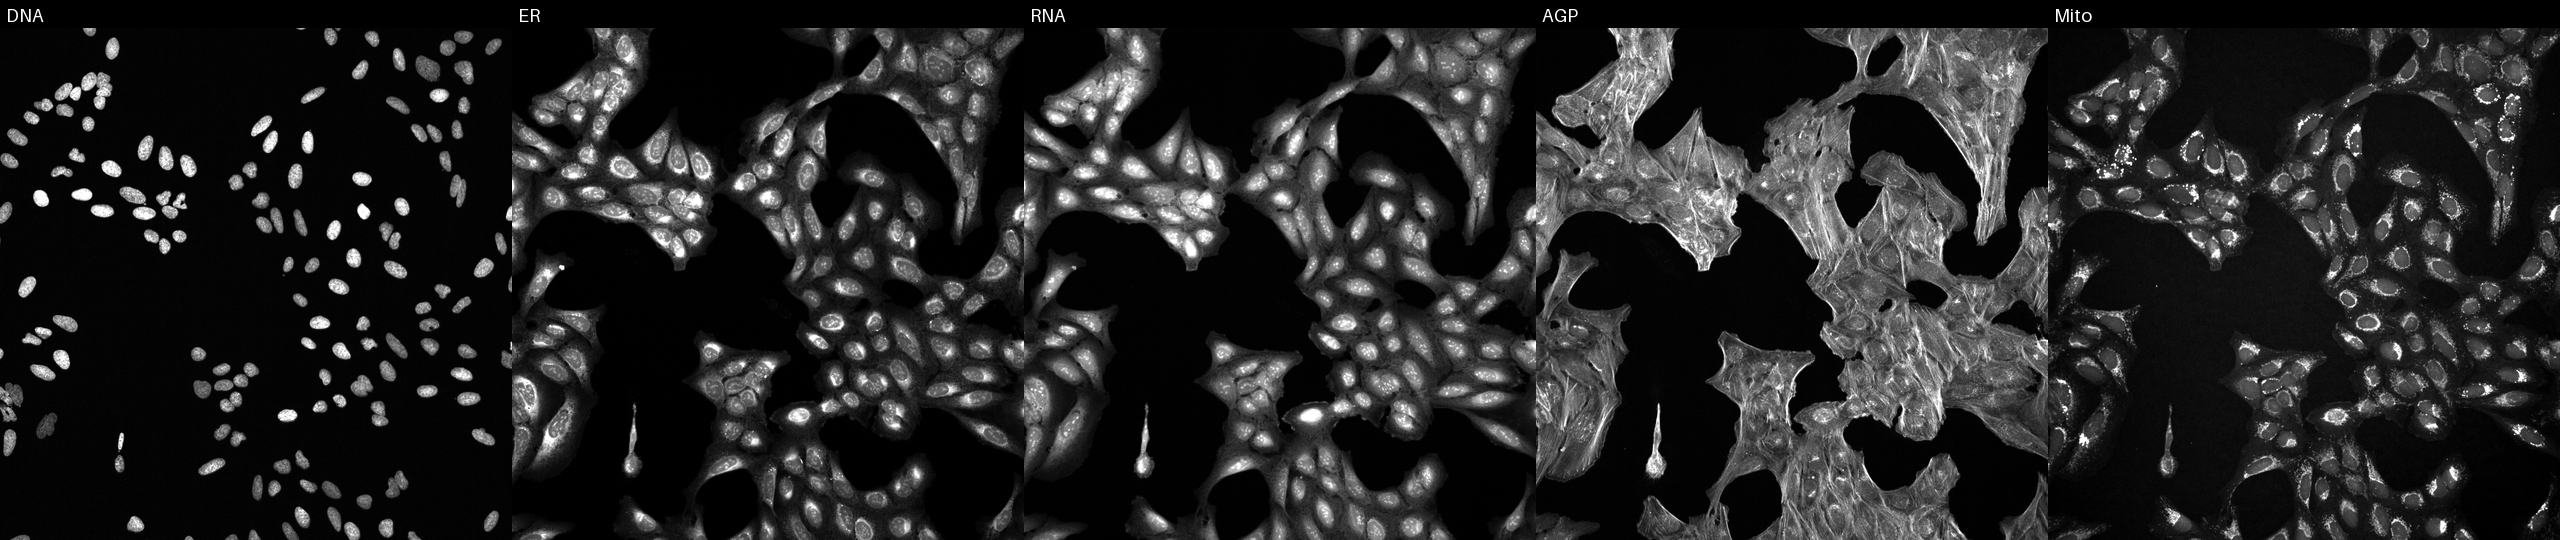
JUMP Cell Painting — COMPOUND plate. U2OS cells perturbed with a small-molecule compound. Channels (left→right): DNA, ER, RNA, AGP, and Mito.